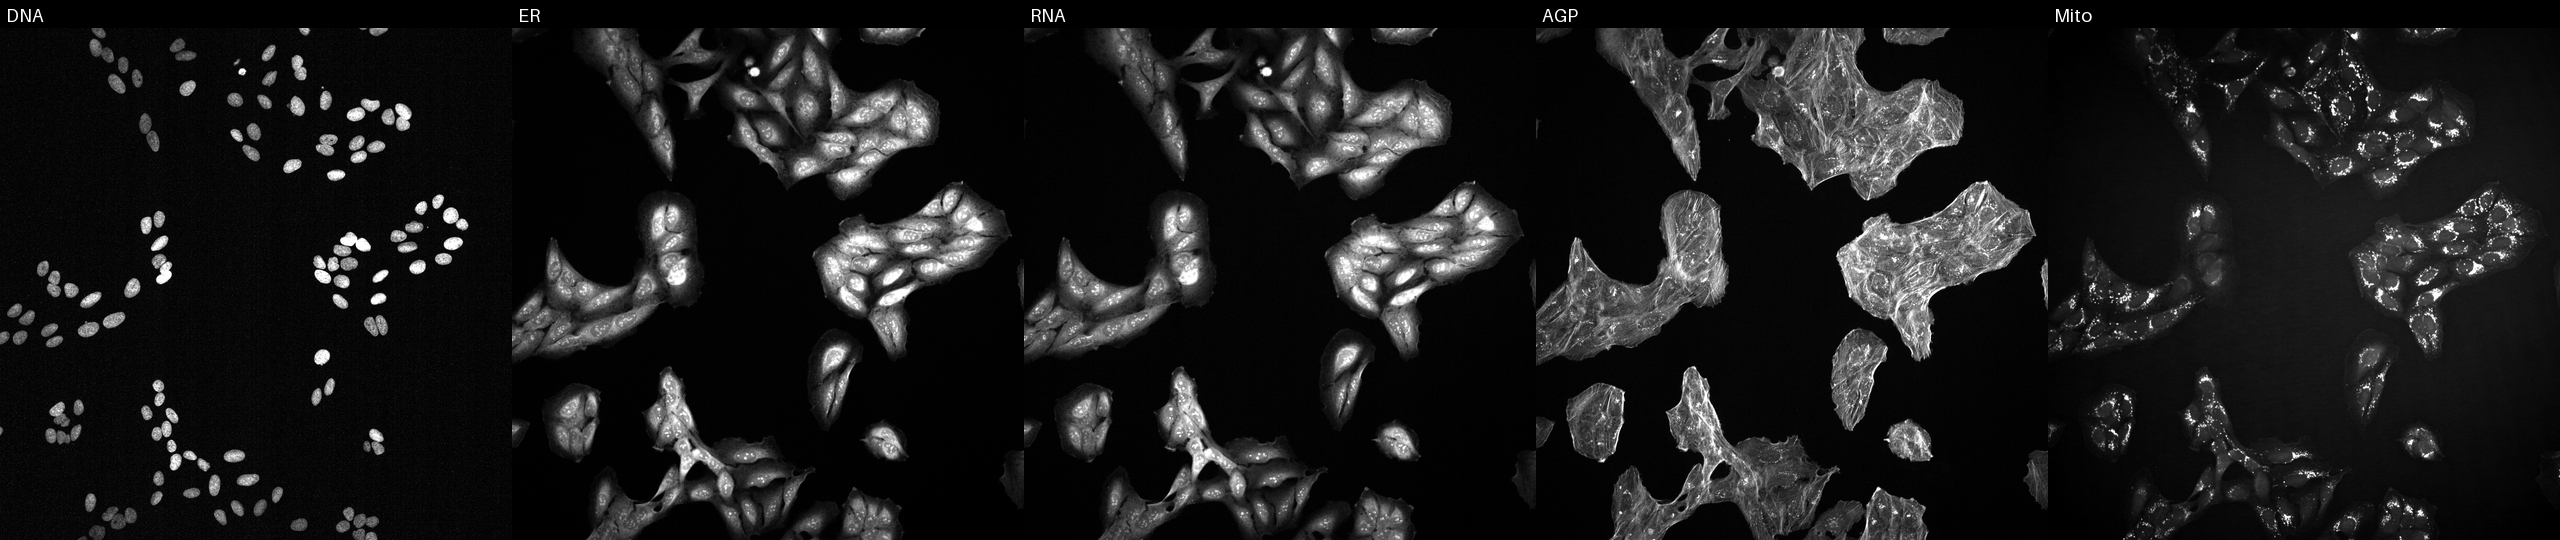
JUMP Cell Painting — TARGET2 plate. U2OS cells treated with a small-molecule compound (JUMP id JCP2022_098688). The five panels, left to right, show Hoechst 33342, concanavalin A, SYTO 14, phalloidin and WGA, MitoTracker. Source 2, plate 1053599503, well B09.